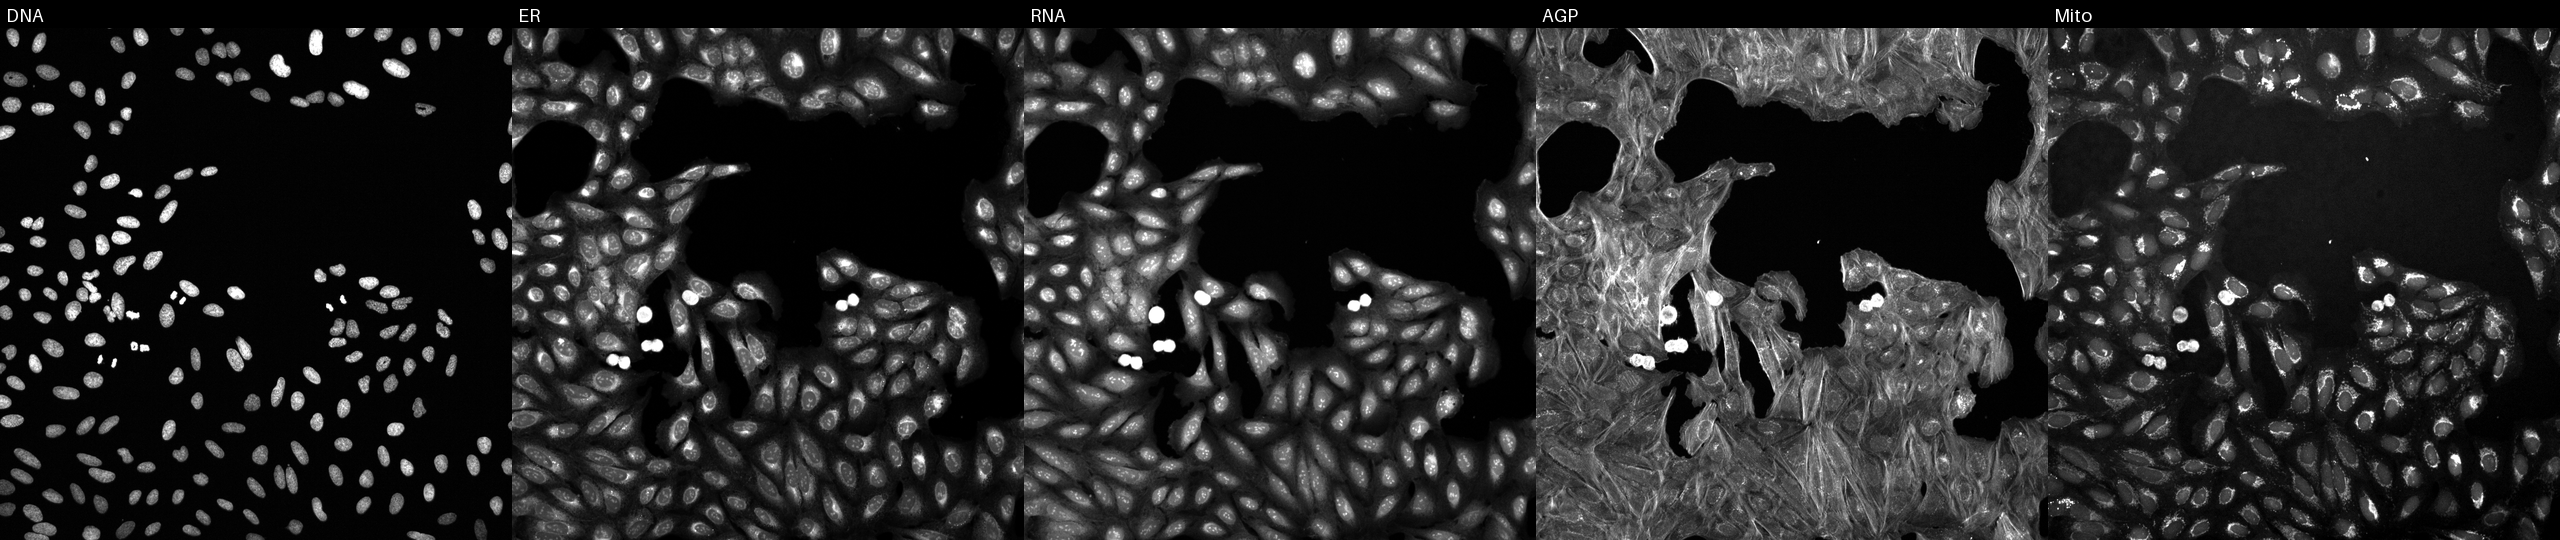
JUMP Cell Painting — COMPOUND plate. U2OS cells treated with a small-molecule compound (InChIKey VZUKNRQRZRJNCK-UHFFFAOYSA-N). The five panels, left to right, show Hoechst 33342, concanavalin A, SYTO 14, phalloidin and WGA, MitoTracker.